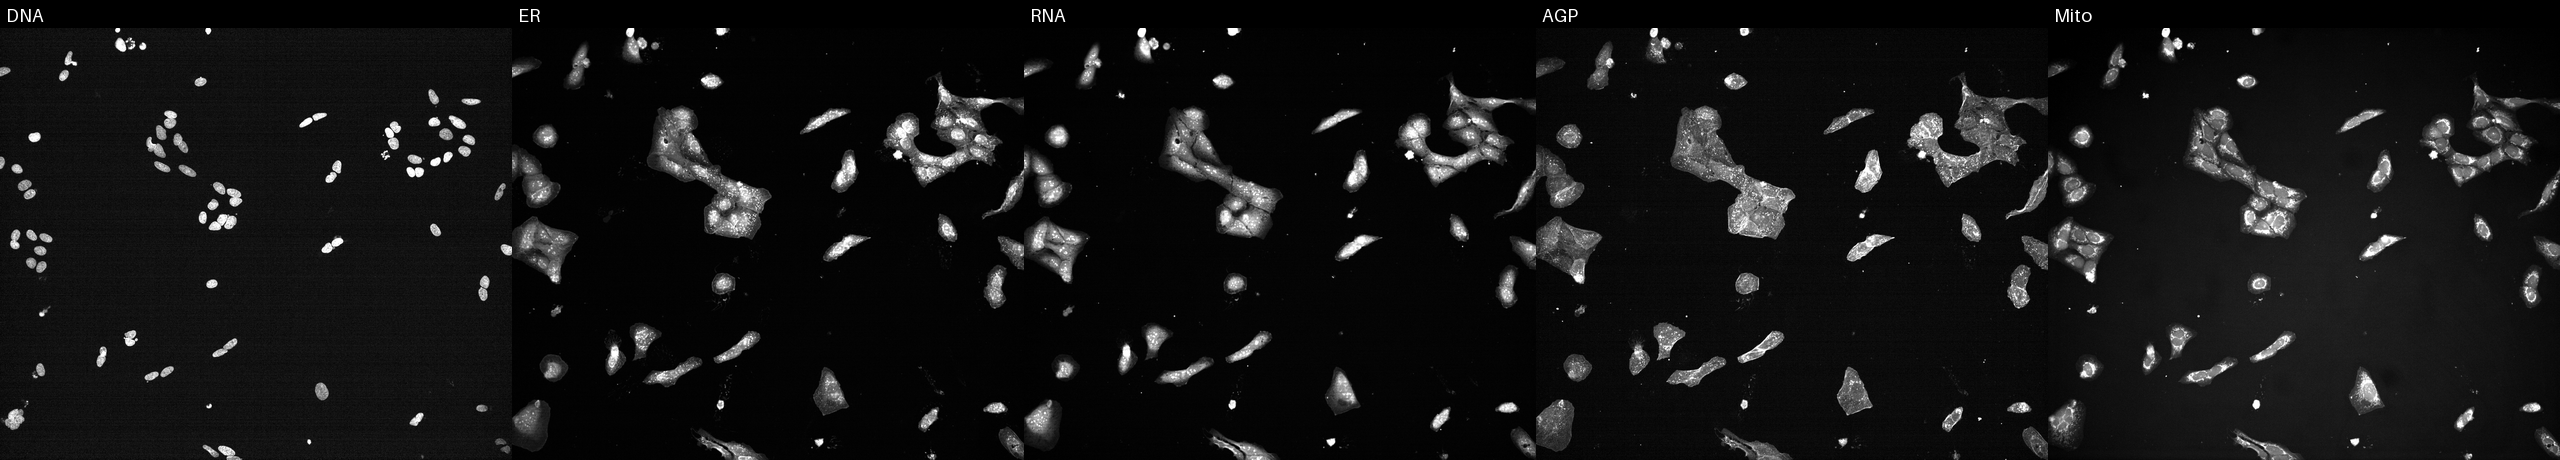
This image strip shows the five Cell Painting channels for a single field of U2OS cells treated with a small-molecule compound (InChIKey KXBDTLQSDKGAEB-UHFFFAOYSA-N) [SMILES: C=CC(=O)Nc1cccc(N=c2[nH]c(=Nc3ccc(OCCOC)cc3)[nH]cc2F)c1]. Panels show, left to right, Hoechst 33342, concanavalin A, SYTO 14, phalloidin and WGA, MitoTracker.